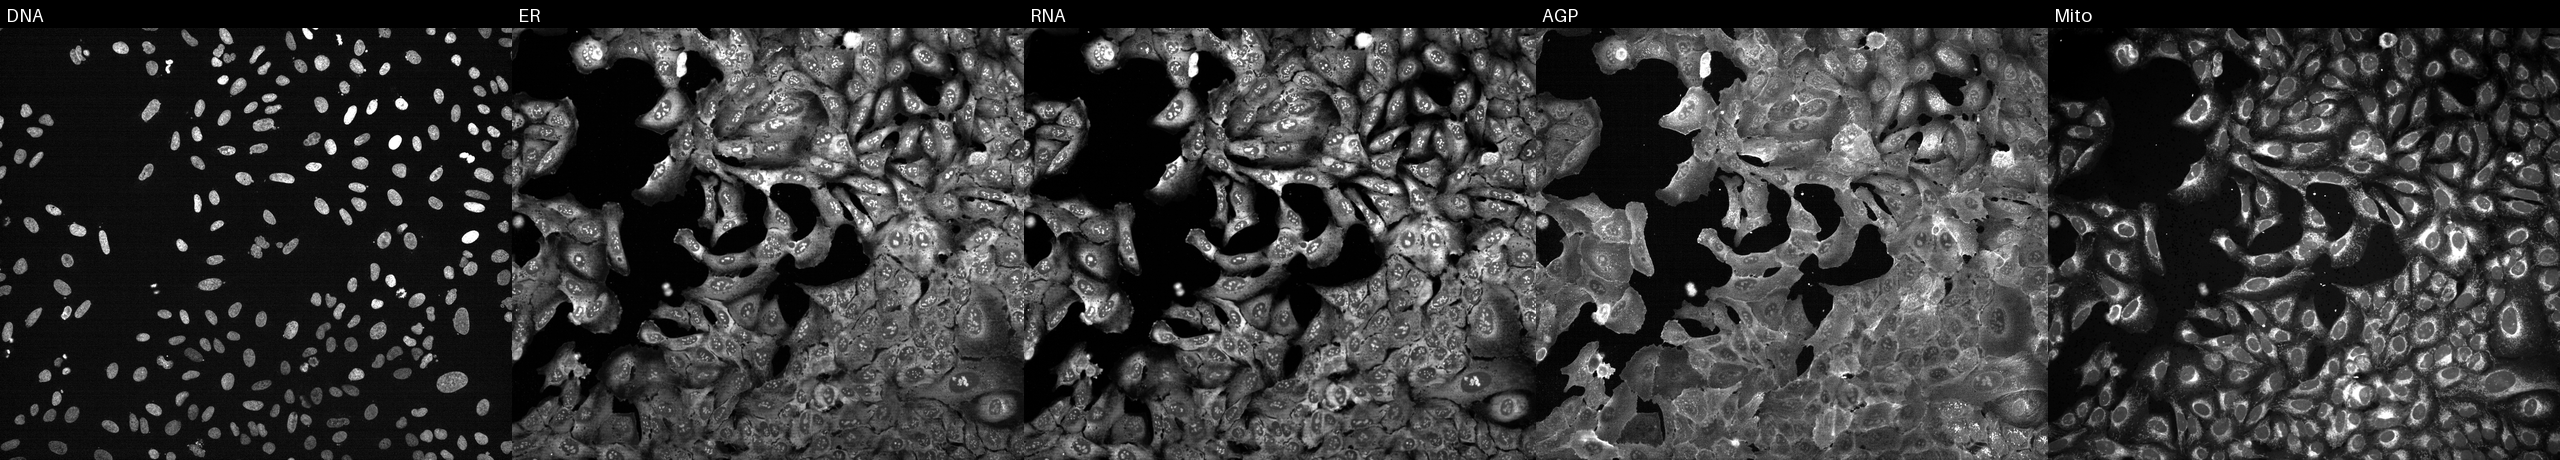
U2OS cells, Cell Painting assay, CRISPR-edited to disrupt GDAP1. The five panels, left to right, show DNA (nuclei); ER (endoplasmic reticulum); RNA (nucleoli and cytoplasmic RNA); AGP (actin cytoskeleton, Golgi, and plasma membrane); Mito (mitochondria). Each panel is percentile-stretched 16-bit fluorescence. Source 13, plate CP-CC9-R2-02, well A18.